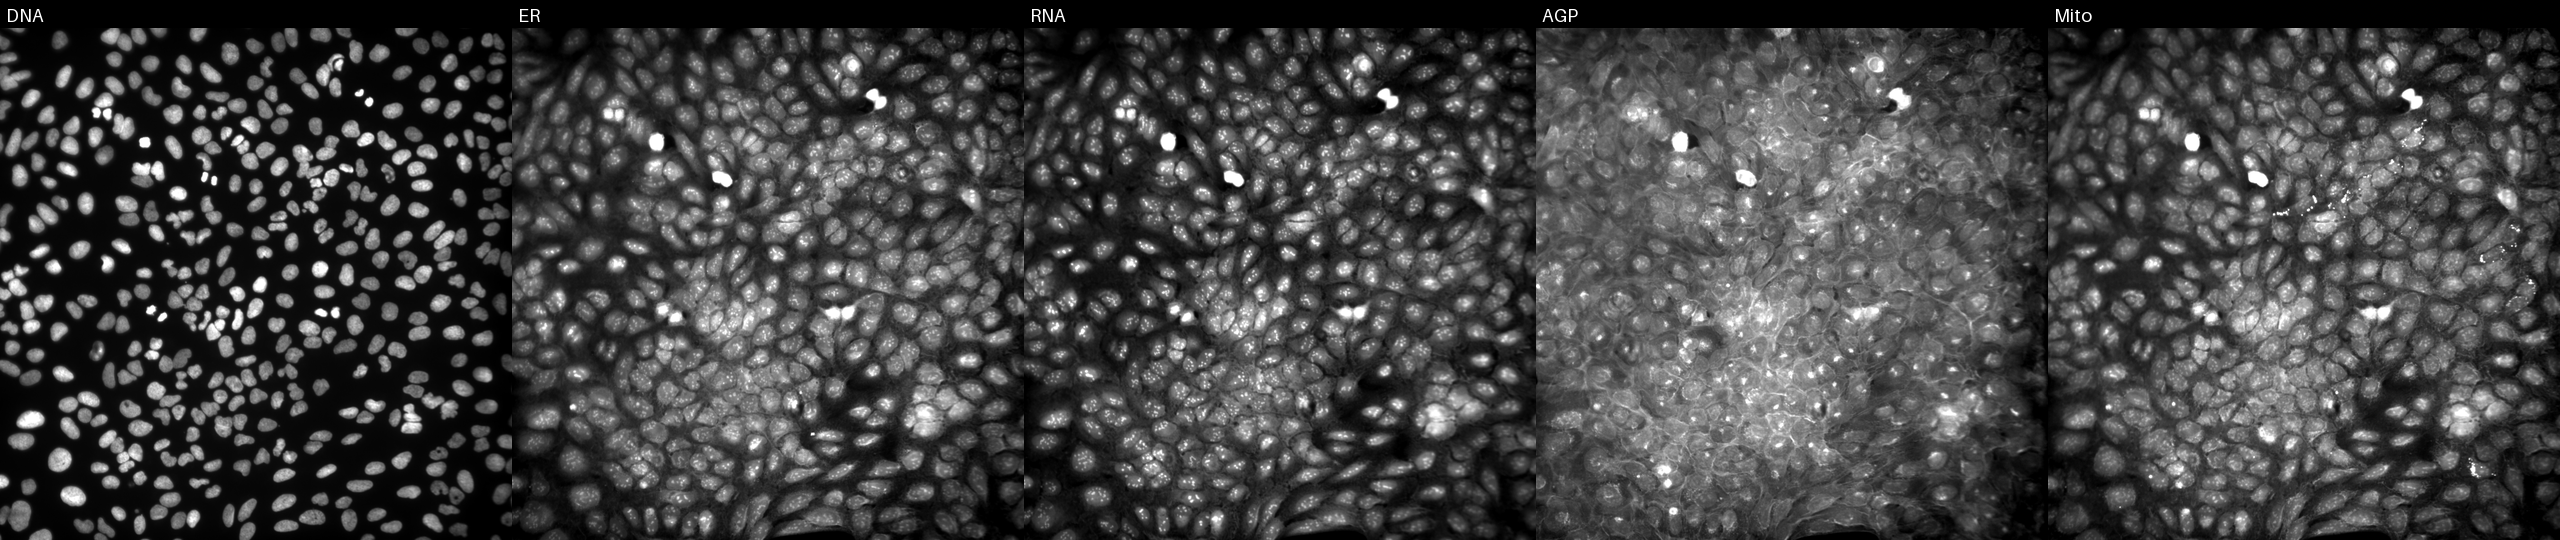
JUMP Cell Painting — COMPOUND plate. U2OS cells treated with DMSO vehicle only (negative control) (JUMP id JCP2022_033924). The five panels, left to right, show Hoechst 33342, concanavalin A, SYTO 14, phalloidin and WGA, MitoTracker.